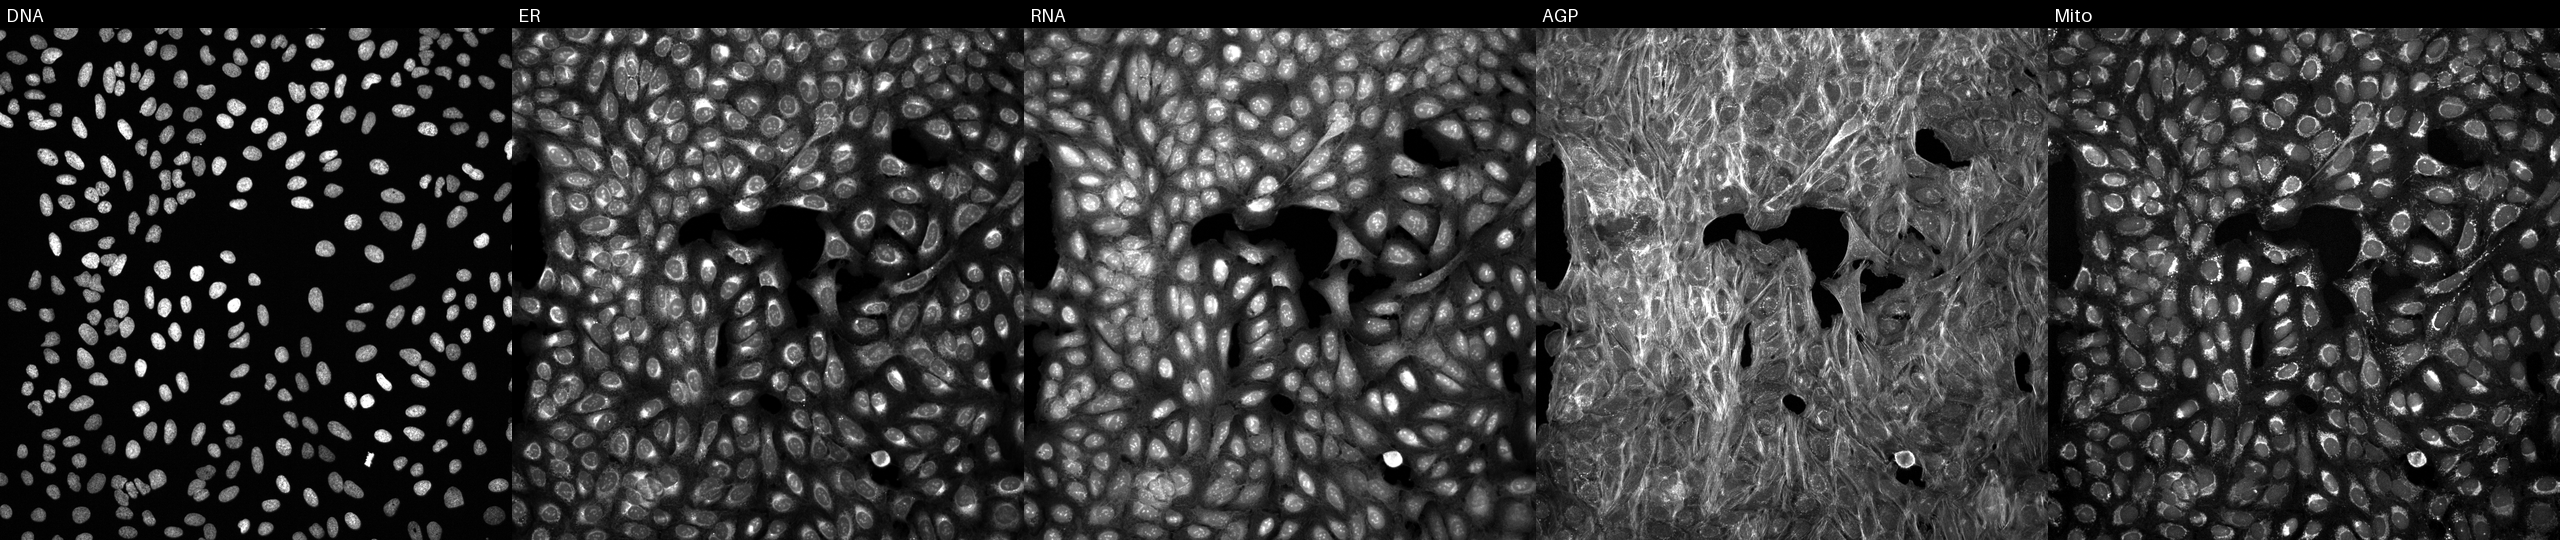
JUMP Cell Painting — TARGET2 plate. U2OS cells exposed to a small-molecule compound (JUMP id JCP2022_088849). Channels (left→right): DNA (nuclei); ER (endoplasmic reticulum); RNA (nucleoli and cytoplasmic RNA); AGP (actin cytoskeleton, Golgi, and plasma membrane); Mito (mitochondria). Source 6, plate 110000294901, well I19.